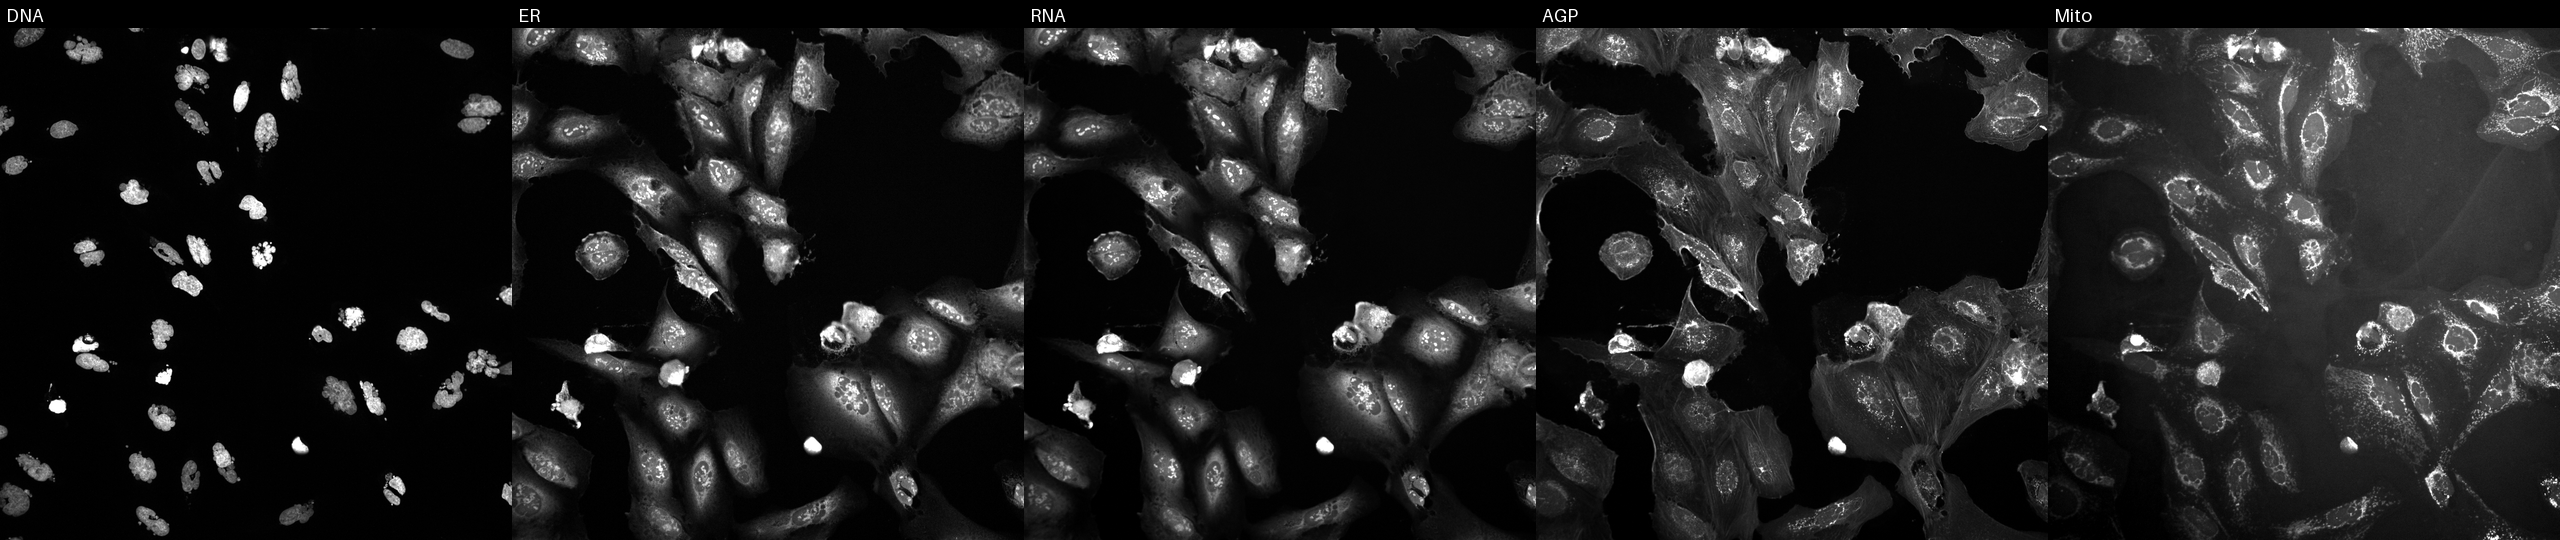
U2OS cells, Cell Painting assay, exposed to the positive-control compound AMG900 (JUMP id JCP2022_037716). The five panels, left to right, show DNA (nuclei); ER (endoplasmic reticulum); RNA (nucleoli and cytoplasmic RNA); AGP (actin cytoskeleton, Golgi, and plasma membrane); Mito (mitochondria). Each panel is percentile-stretched 16-bit fluorescence. Source 10, plate Dest210531-152149, well J01.